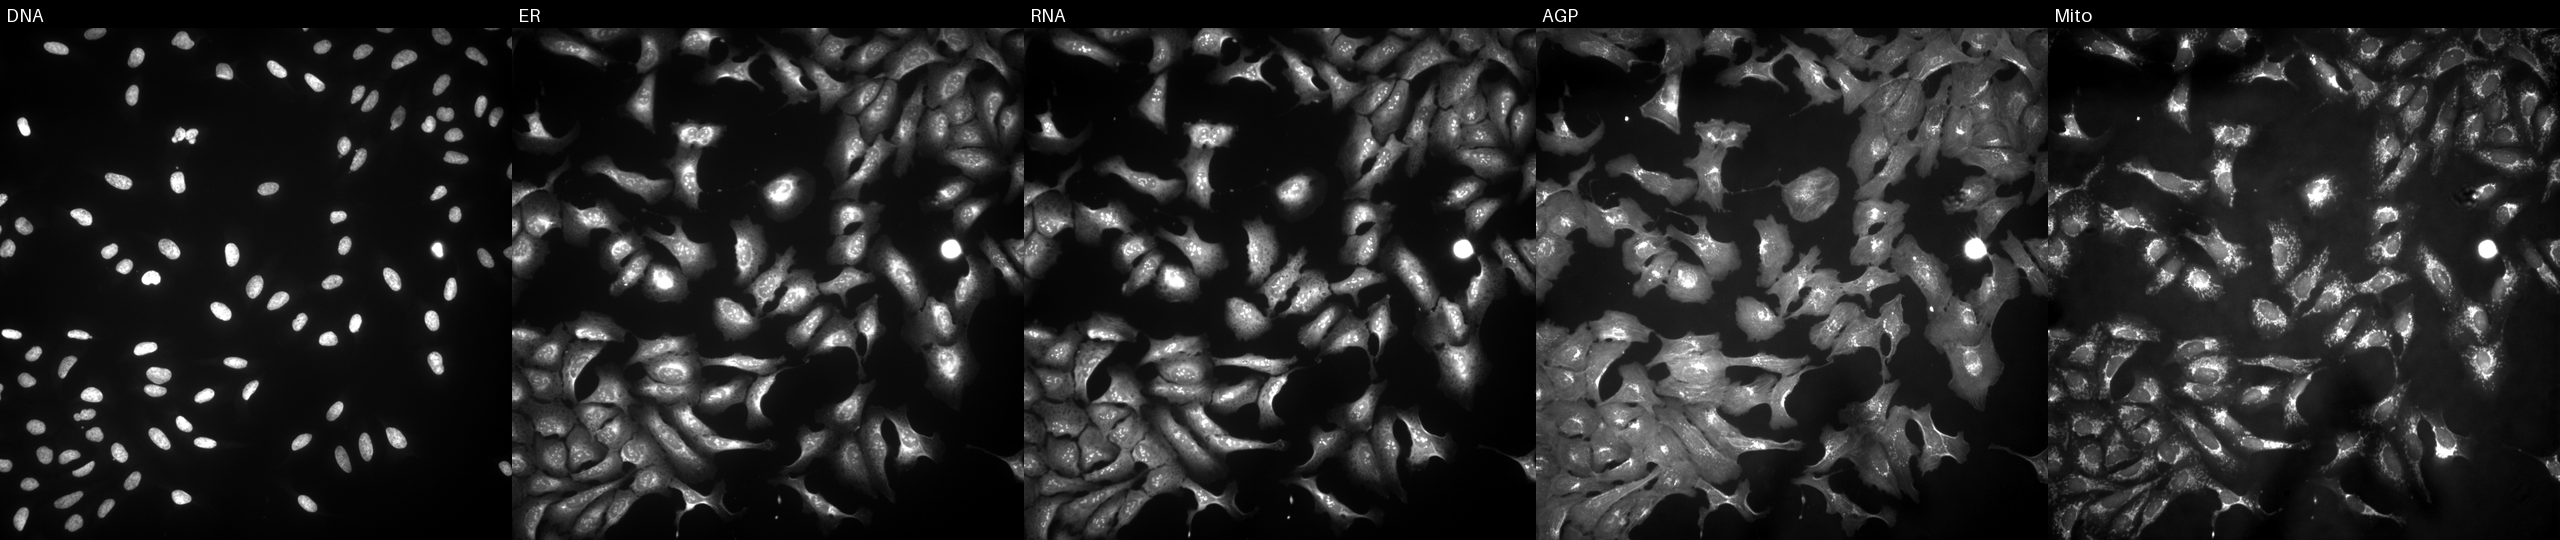
From left to right: DNA, ER, RNA, AGP, and Mito. U2OS osteosarcoma cells with RABGAP1L overexpressed (ORF). Cell Painting assay, JUMP-CP dataset.